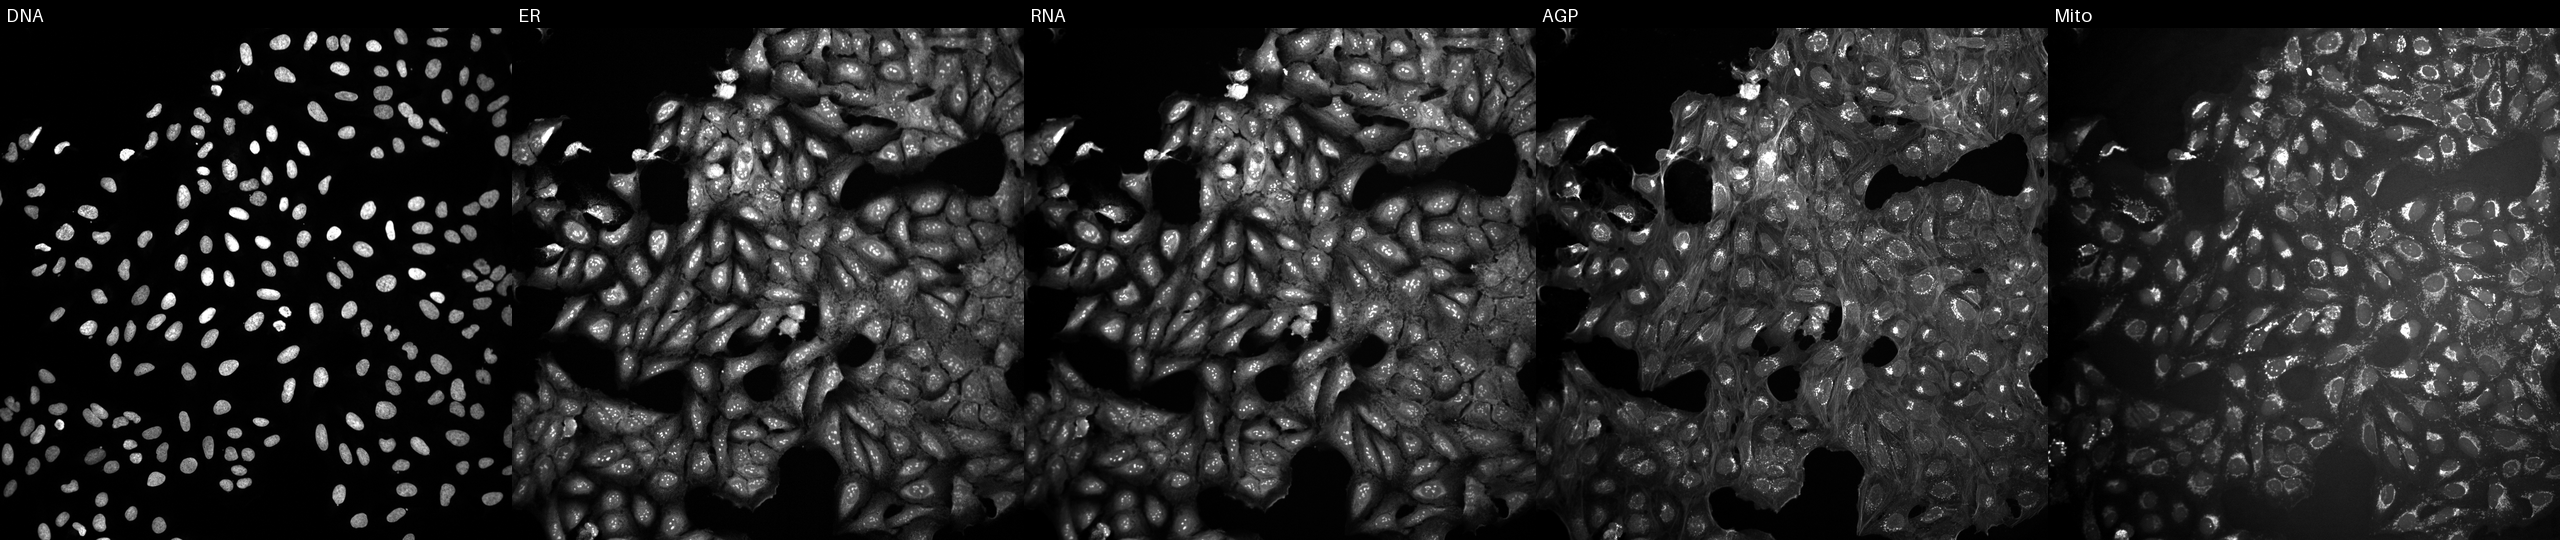
JUMP Cell Painting — COMPOUND plate. U2OS cells untreated (empty-well control). The five panels, left to right, show Hoechst 33342, concanavalin A, SYTO 14, phalloidin and WGA, MitoTracker.